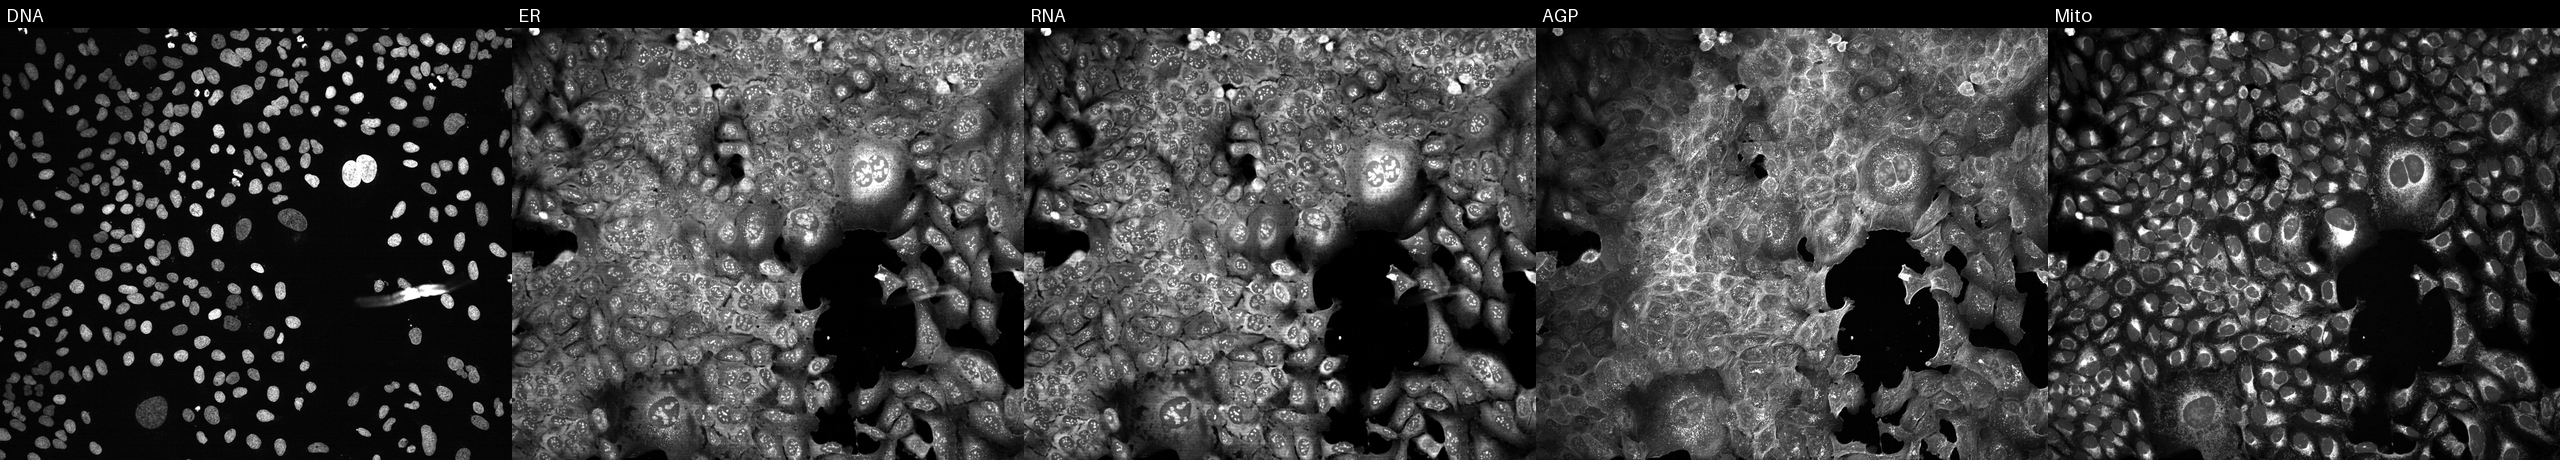
U2OS cells, Cell Painting assay, with LMO2 knocked out by CRISPR (JUMP id JCP2022_803860). Panels show, left to right, DNA (nuclei); ER (endoplasmic reticulum); RNA (nucleoli and cytoplasmic RNA); AGP (actin cytoskeleton, Golgi, and plasma membrane); Mito (mitochondria). Each panel is percentile-stretched 16-bit fluorescence.